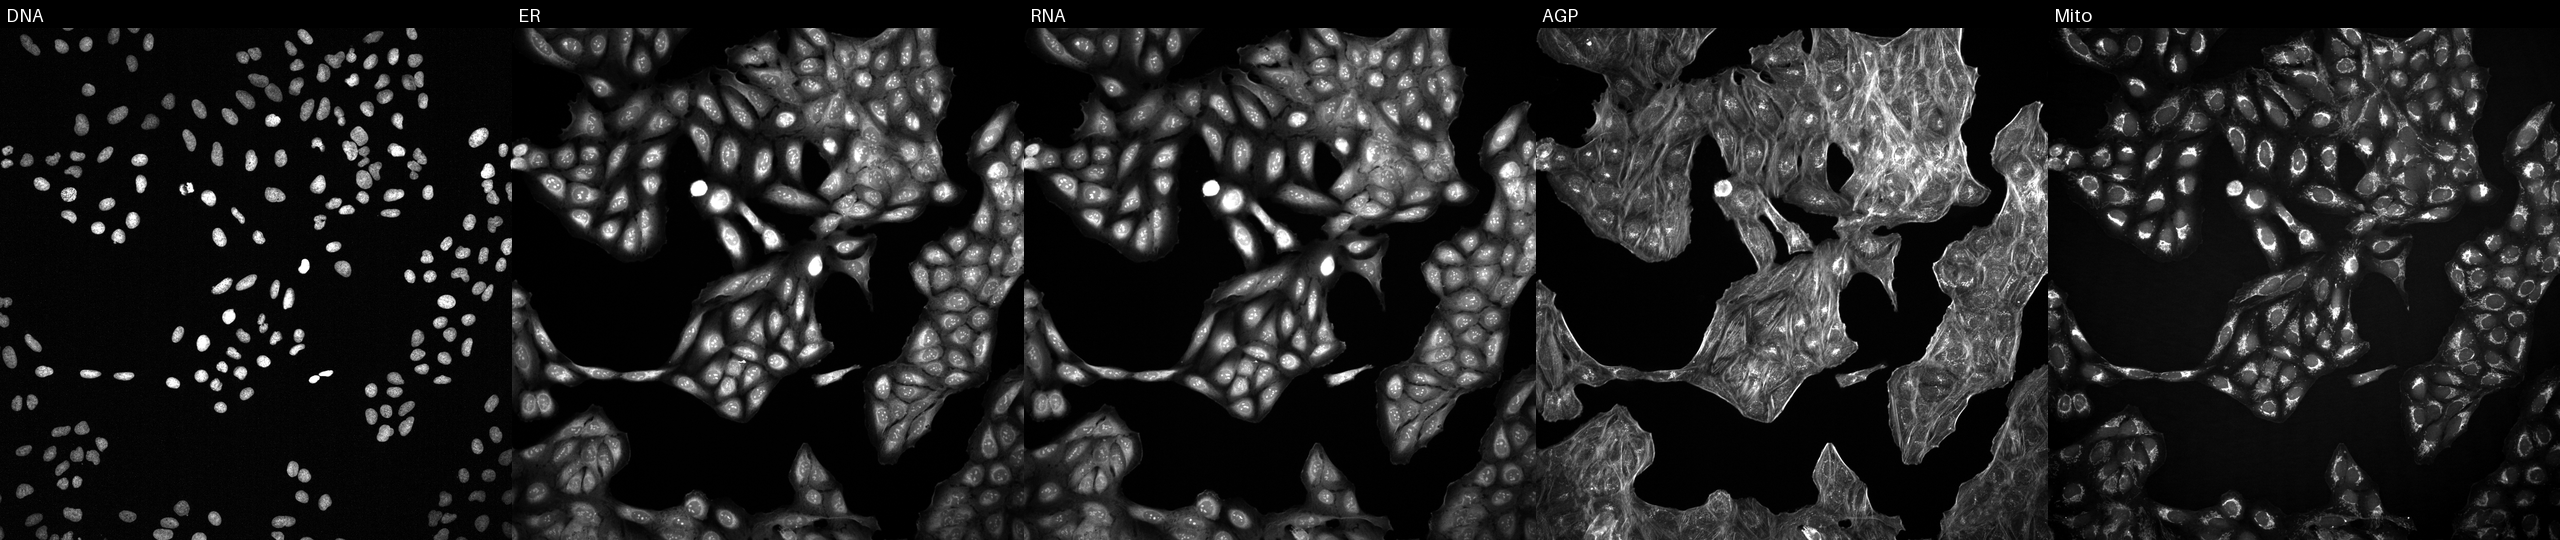
High-content fluorescence microscopy (Cell Painting). Cell line: U2OS. Perturbation: with an unidentified perturbation (not annotated in JUMP metadata). The five panels, left to right, show Hoechst 33342, concanavalin A, SYTO 14, phalloidin and WGA, MitoTracker. Source 2, plate 1053601763, well N15.